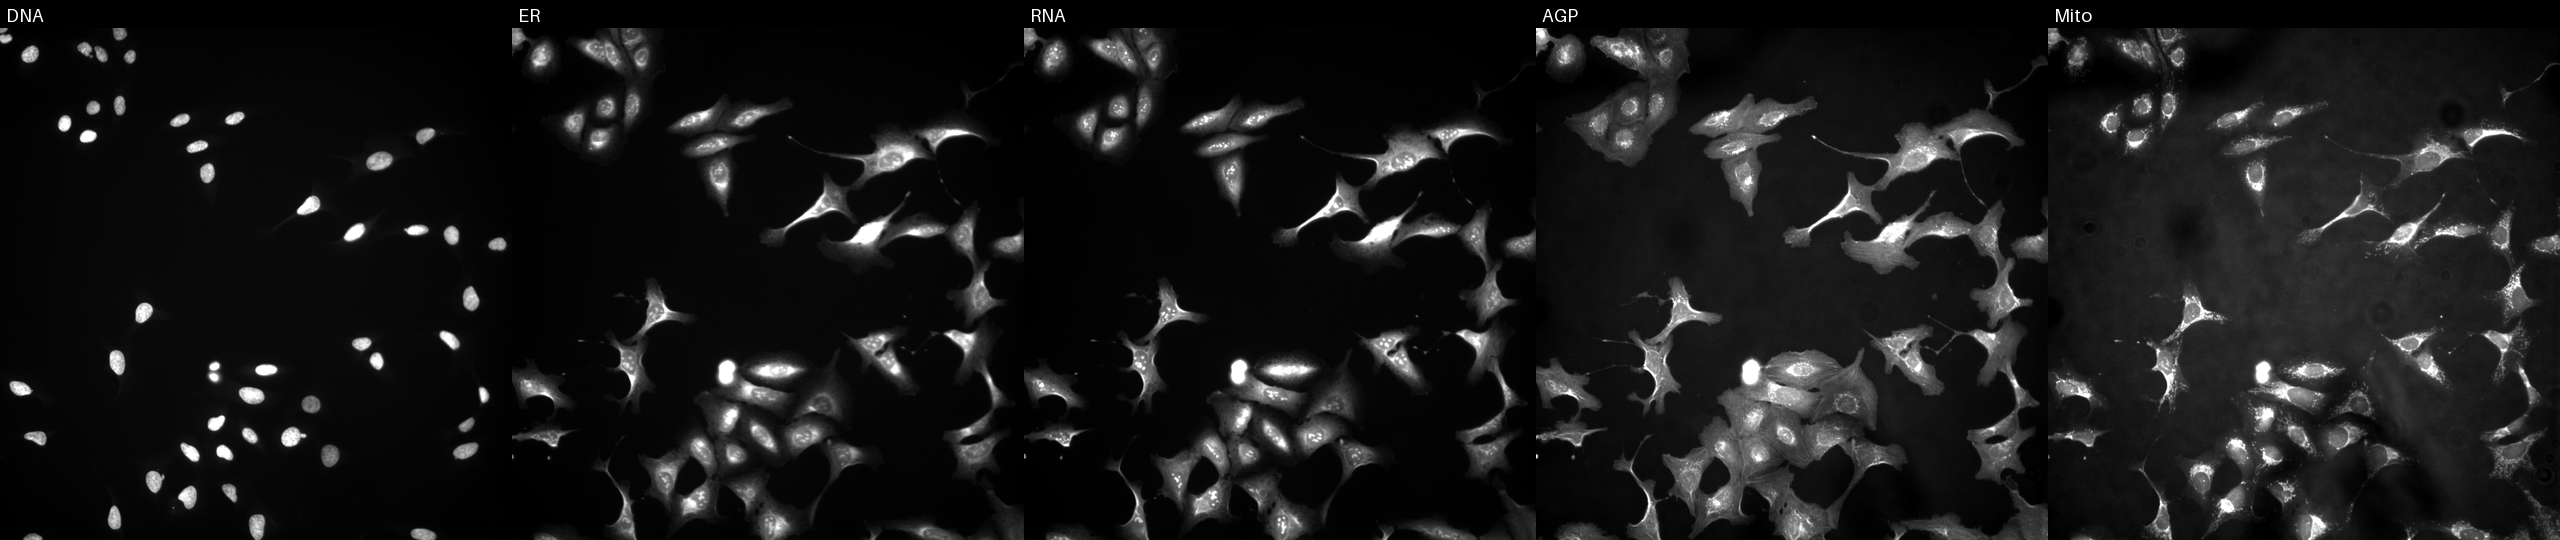
High-content fluorescence microscopy (Cell Painting). Cell line: U2OS. Perturbation: expressing eGFP (ORF positive control) (JUMP id JCP2022_915132). Panels show, left to right, Hoechst 33342, concanavalin A, SYTO 14, phalloidin and WGA, MitoTracker.